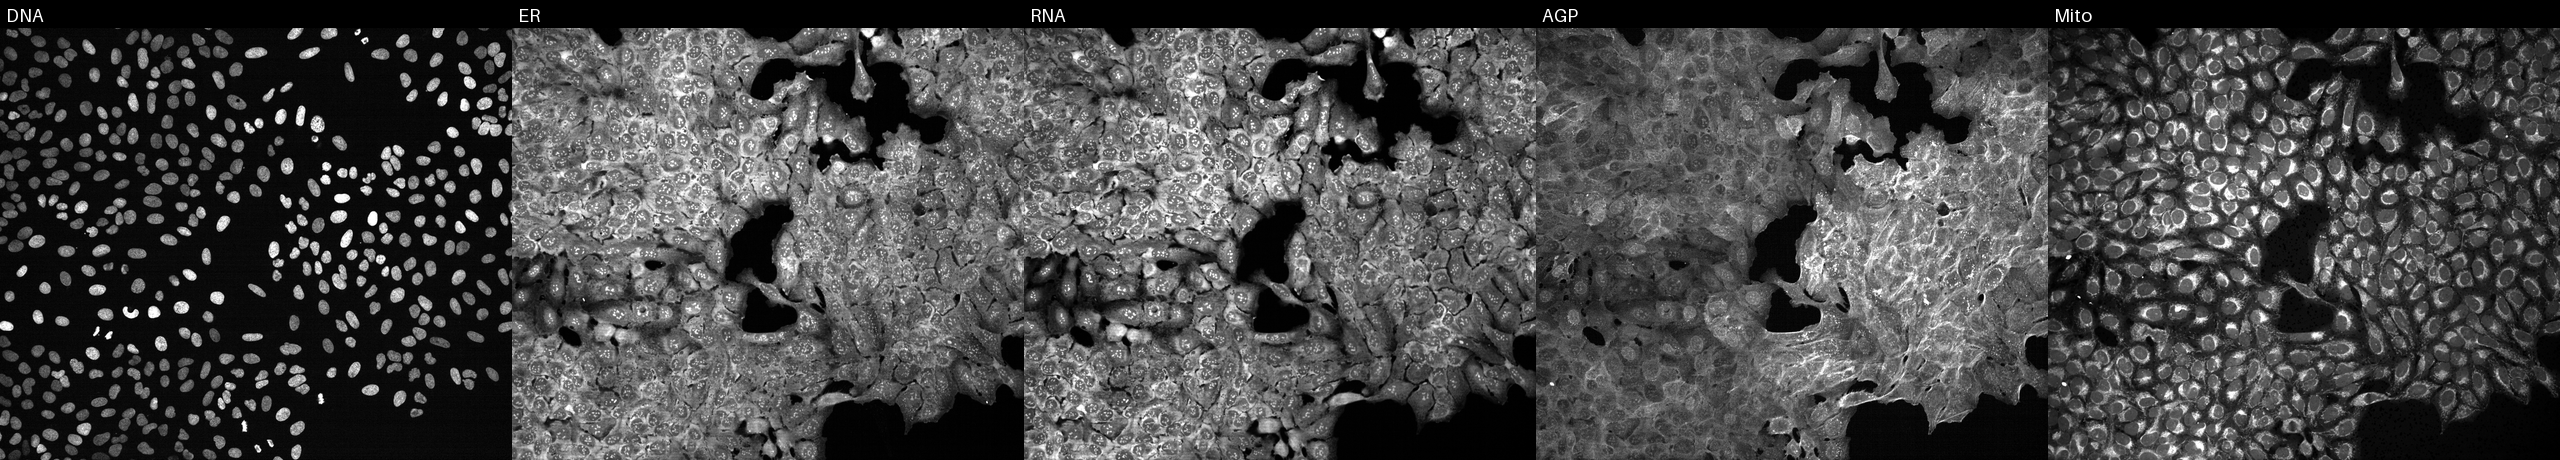
Five-channel Cell Painting image of U2OS cells treated with dexamethasone (positive-control compound) (JUMP id JCP2022_025848). From left to right: DNA, ER, RNA, AGP, and Mito. Source 13, plate CP-CC9-R2-01, well N24.